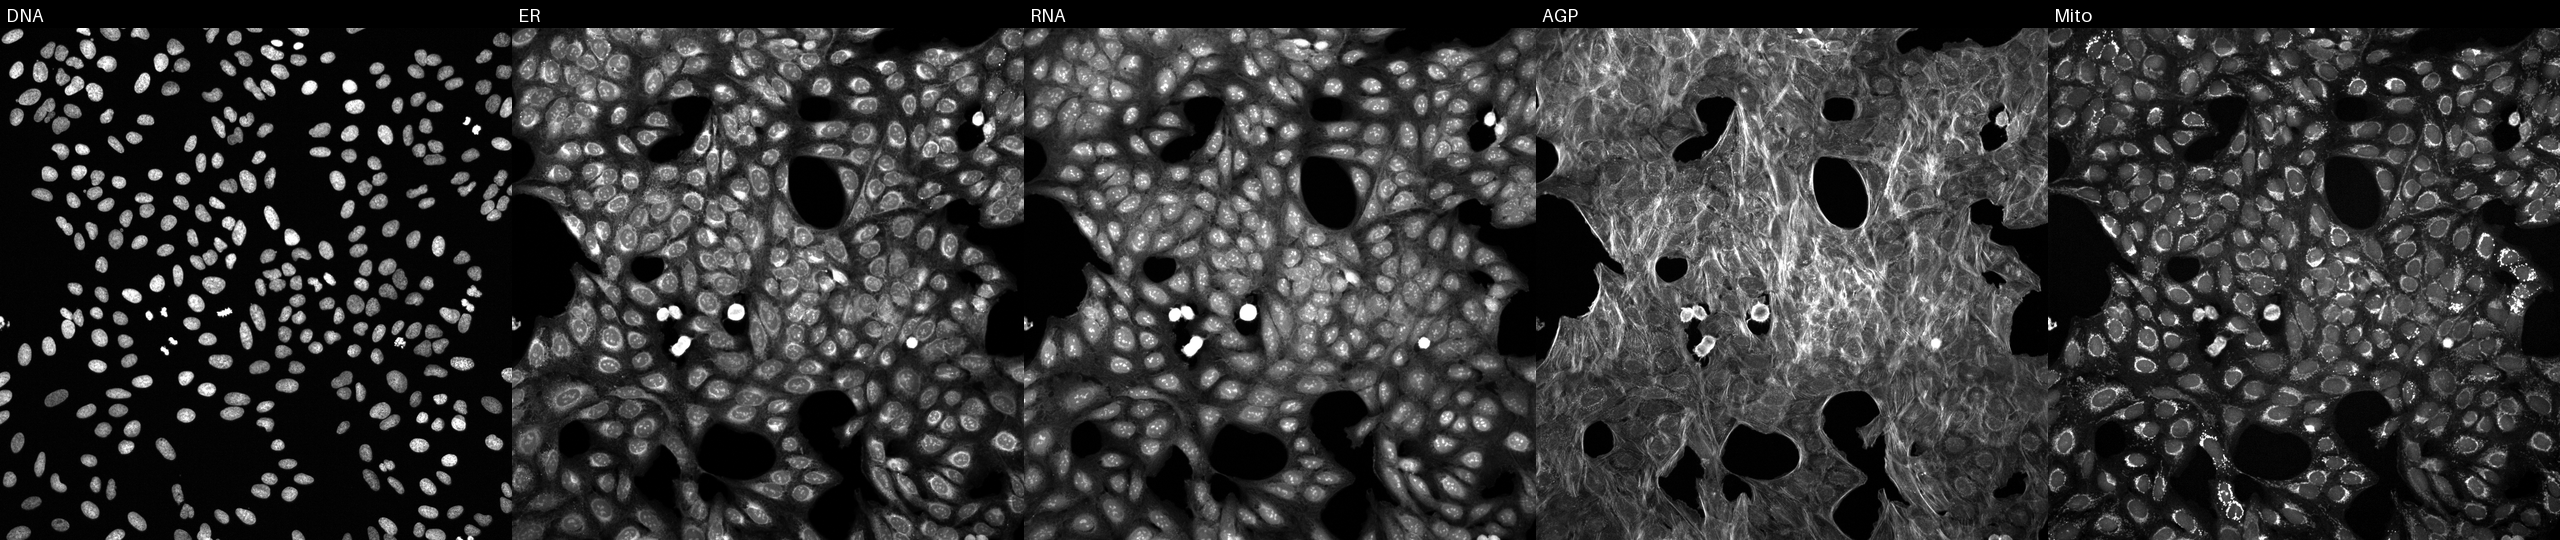
JUMP Cell Painting — COMPOUND plate. U2OS cells exposed to the positive-control compound LY2109761 (JUMP id JCP2022_035095). Channels (left→right): Hoechst 33342, concanavalin A, SYTO 14, phalloidin and WGA, MitoTracker.